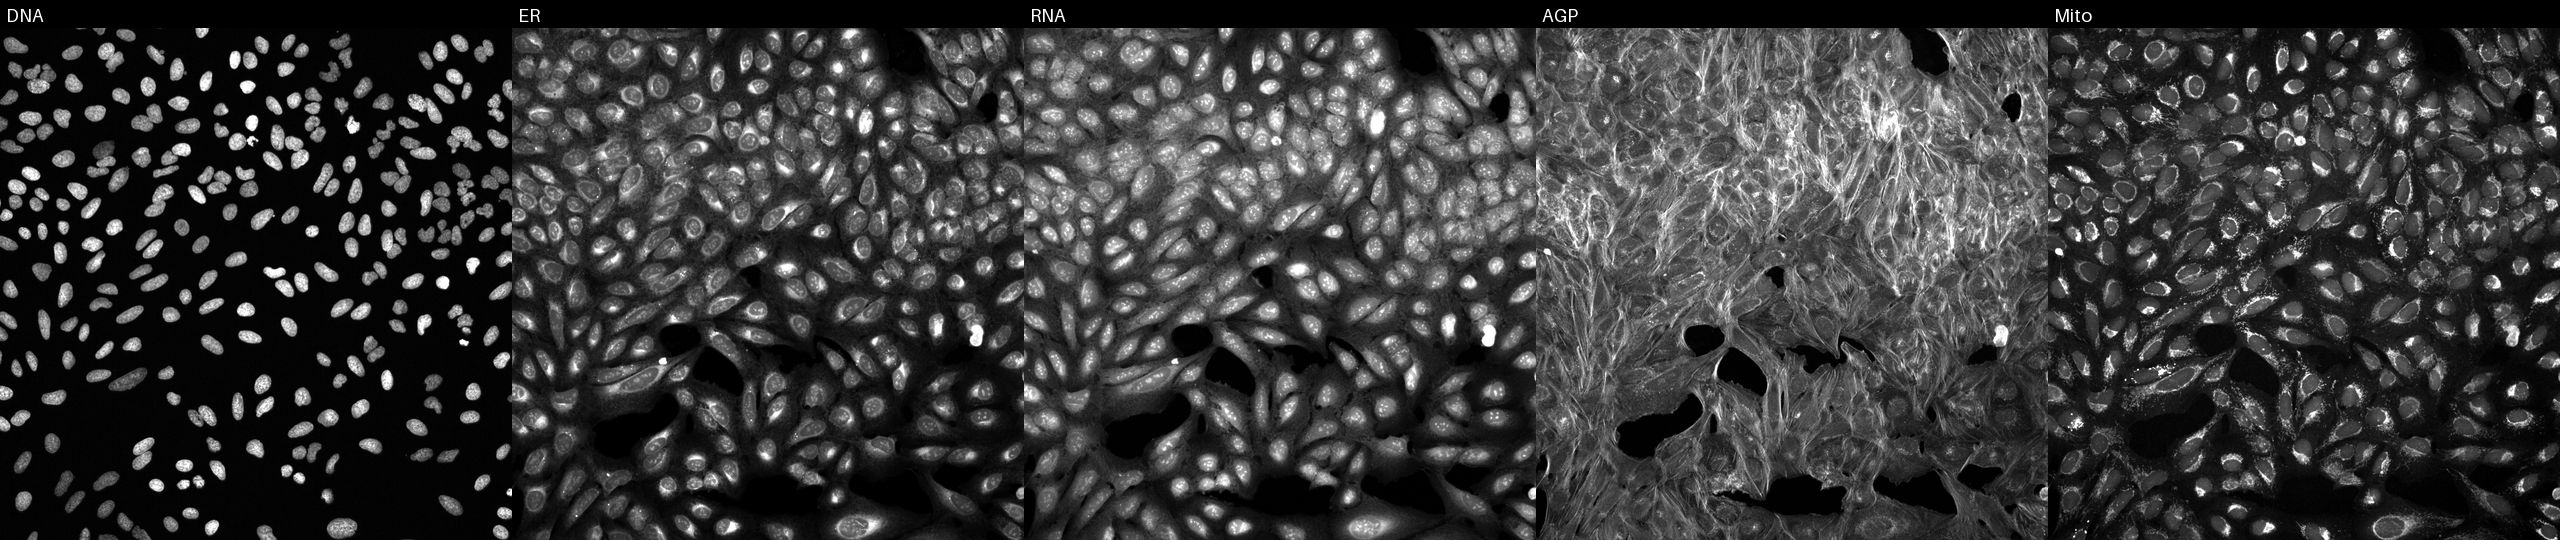
High-content fluorescence microscopy (Cell Painting). Cell line: U2OS. Perturbation: perturbed with a small-molecule compound [SMILES: O=C(O)c1nc(N2CCCCC2)ncc1Br] (JUMP id JCP2022_024356). Panels show, left to right, DNA, ER, RNA, AGP, and Mito. Source 6, plate 110000293083, well I10.